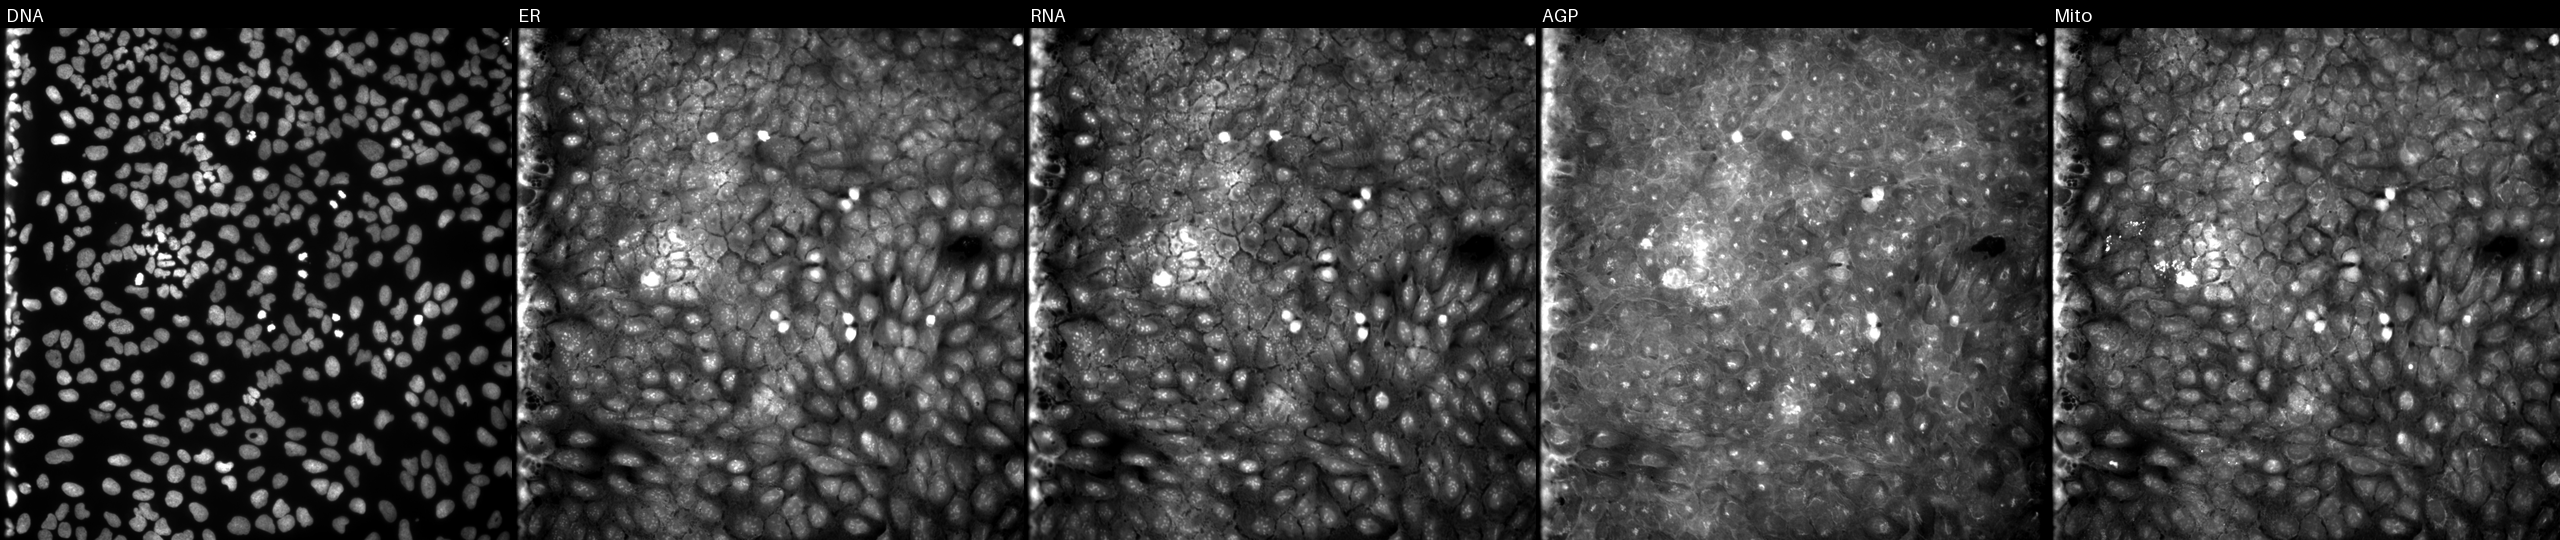
This image strip shows the five Cell Painting channels for a single field of U2OS cells exposed to a small-molecule compound [SMILES: CCOC(=O)C1CCN(C(=O)c2cccc(C(=O)N3CCC(C(=O)OCC)CC3)c2)CC1]. Panels show, left to right, DNA (nuclei); ER (endoplasmic reticulum); RNA (nucleoli and cytoplasmic RNA); AGP (actin cytoskeleton, Golgi, and plasma membrane); Mito (mitochondria).